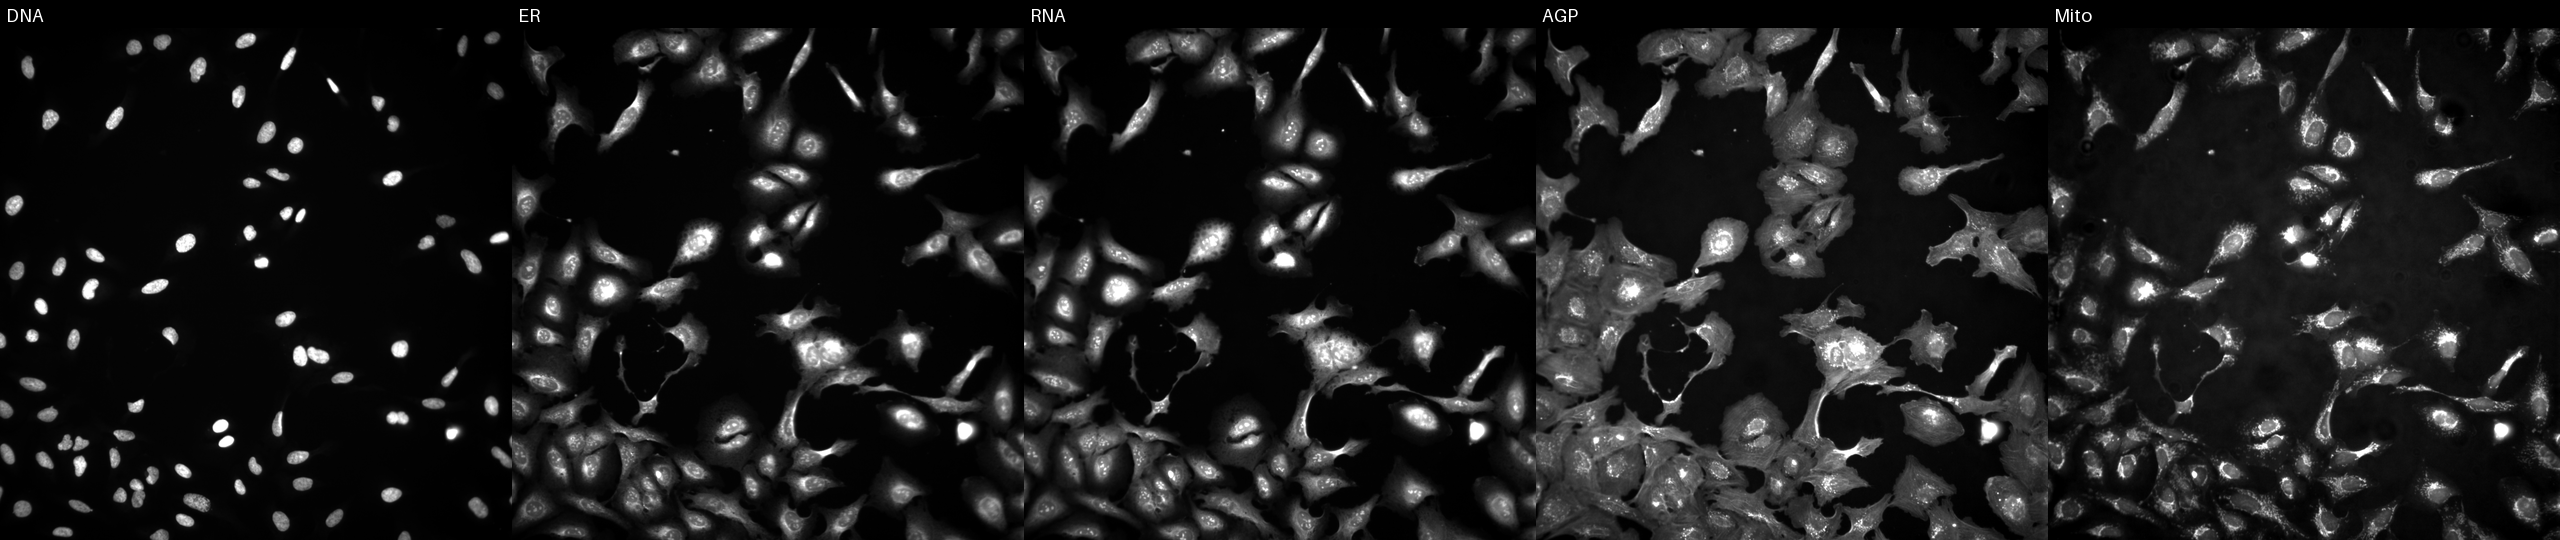
Channels (left→right): DNA (nuclei); ER (endoplasmic reticulum); RNA (nucleoli and cytoplasmic RNA); AGP (actin cytoskeleton, Golgi, and plasma membrane); Mito (mitochondria). U2OS osteosarcoma cells with FGFR2 overexpressed (ORF). Cell Painting assay, JUMP-CP dataset. Source 4, plate BR00123945, well J23.